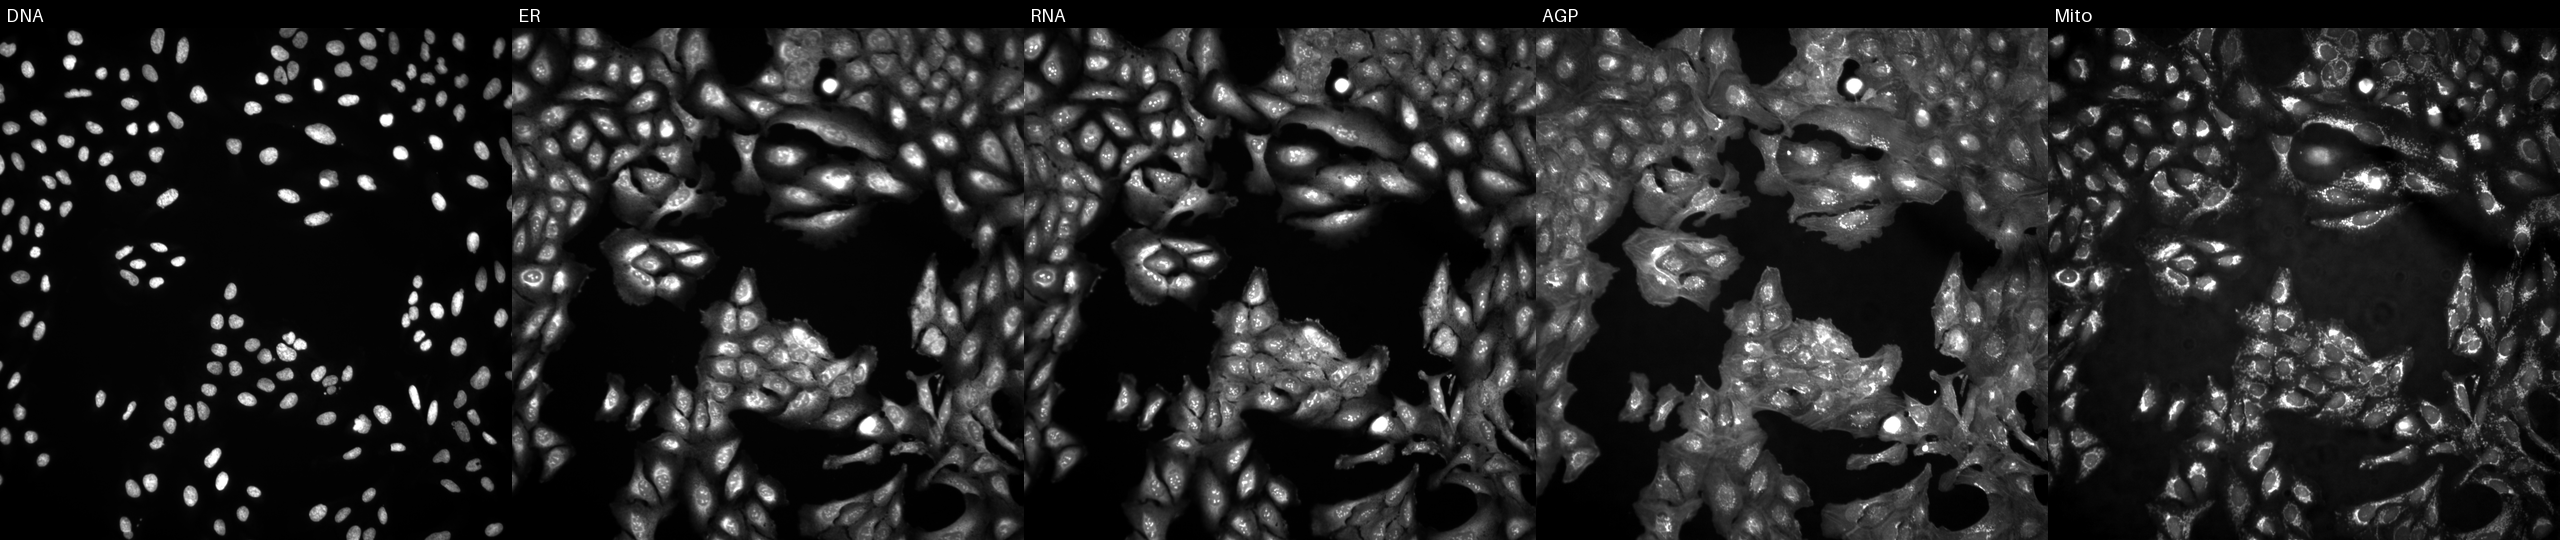
JUMP Cell Painting — ORF plate. U2OS cells in an empty control well (no perturbation) (JUMP id JCP2022_999999). The five panels, left to right, show DNA (nuclei); ER (endoplasmic reticulum); RNA (nucleoli and cytoplasmic RNA); AGP (actin cytoskeleton, Golgi, and plasma membrane); Mito (mitochondria). Source 4, plate BR00124793, well B19.